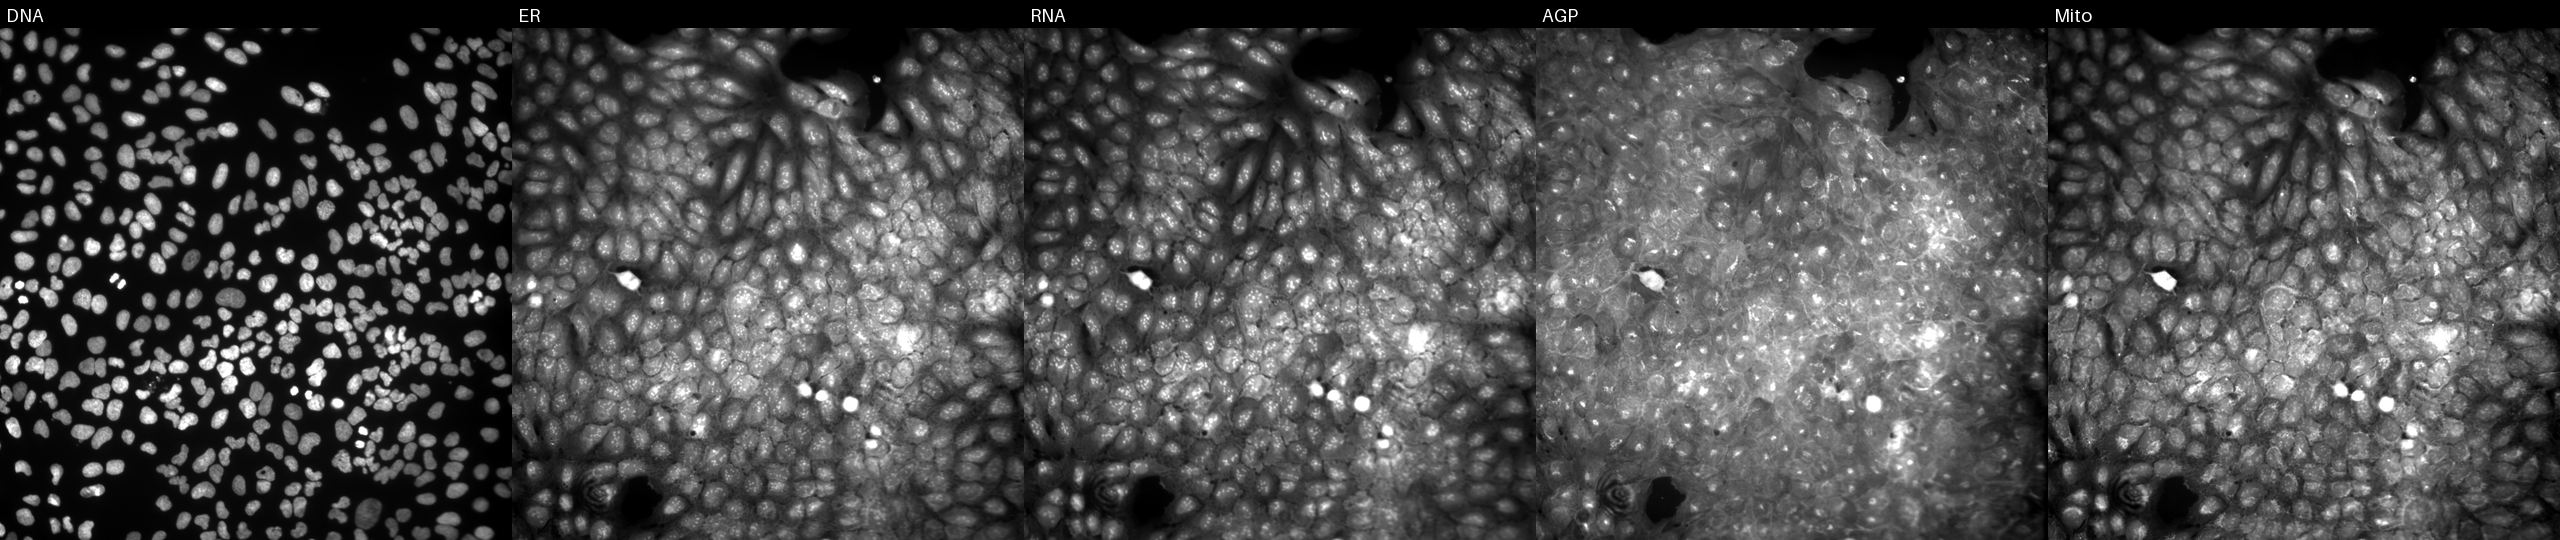
U2OS cells, Cell Painting assay, treated with a small-molecule compound (JUMP id JCP2022_057742). Channels (left→right): DNA (nuclei); ER (endoplasmic reticulum); RNA (nucleoli and cytoplasmic RNA); AGP (actin cytoskeleton, Golgi, and plasma membrane); Mito (mitochondria). Each panel is percentile-stretched 16-bit fluorescence. Source 9, plate GR00003382, well X39.